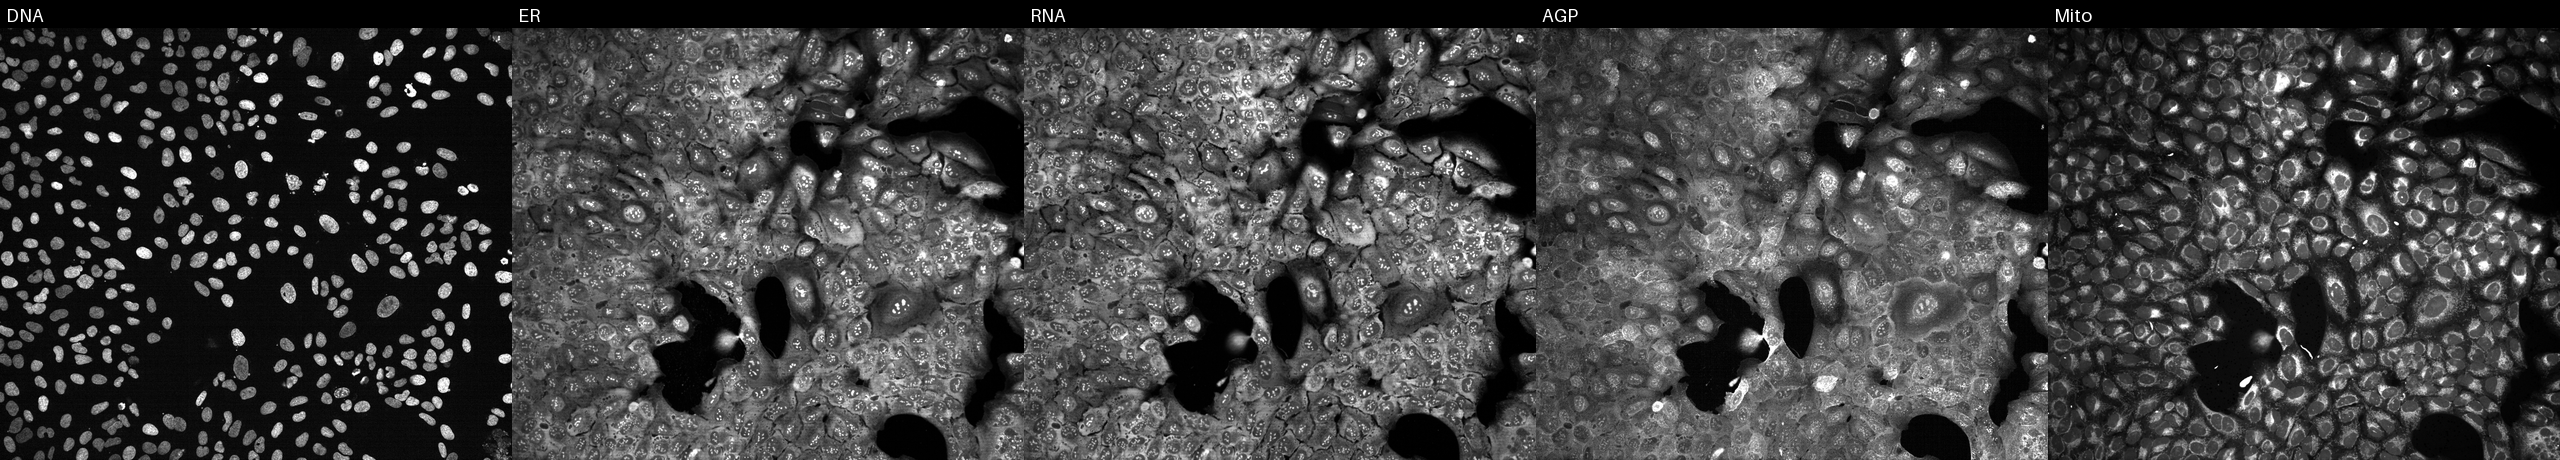
This image strip shows the five Cell Painting channels for a single field of U2OS cells following CRISPR knockout of FGF10 (JUMP id JCP2022_802376). The five panels, left to right, show DNA, ER, RNA, AGP, and Mito.